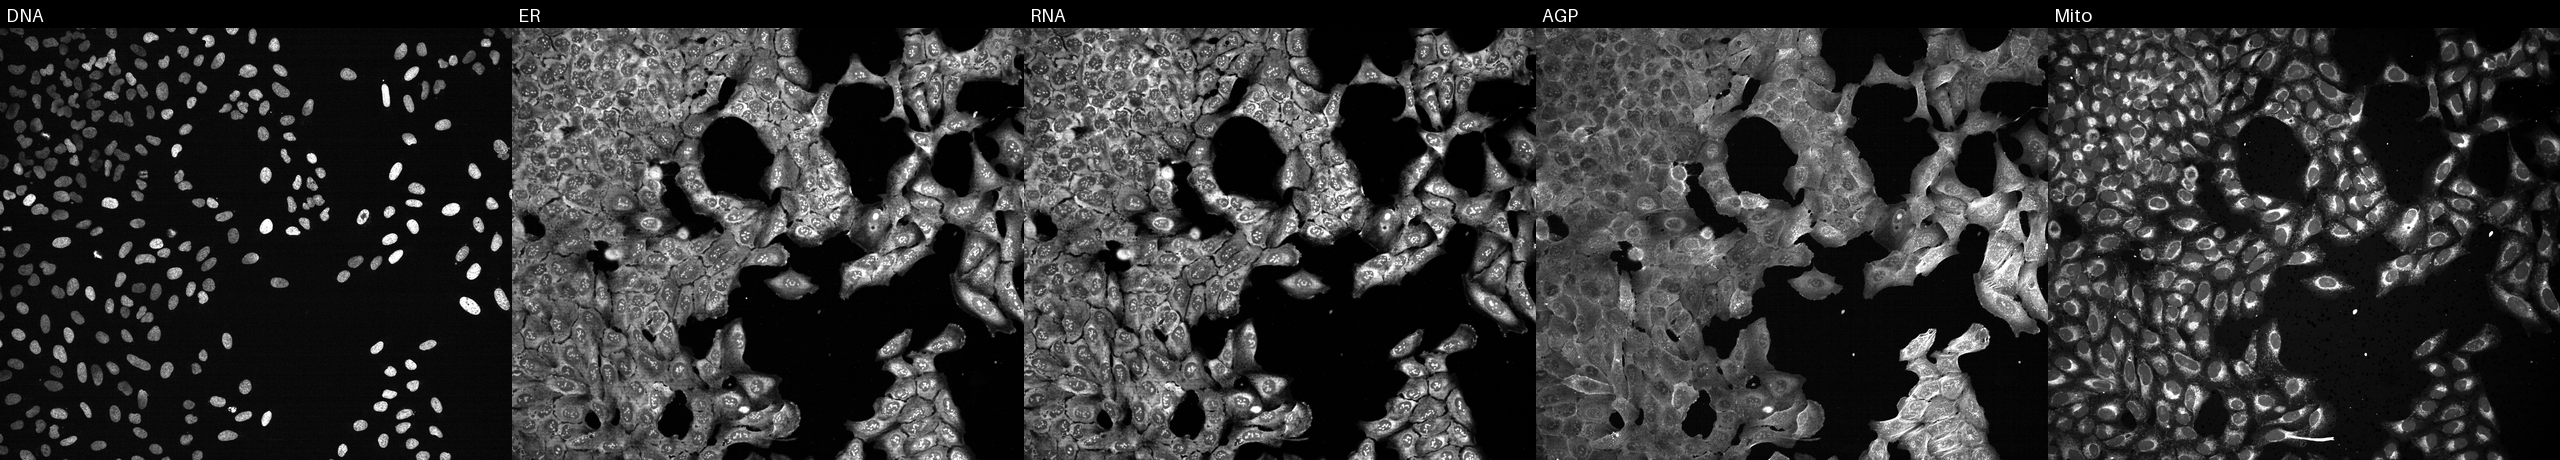
U2OS cells, Cell Painting assay, following CRISPR knockout of IL22RA2 (JUMP id JCP2022_803387). Channels (left→right): DNA (nuclei); ER (endoplasmic reticulum); RNA (nucleoli and cytoplasmic RNA); AGP (actin cytoskeleton, Golgi, and plasma membrane); Mito (mitochondria). Each panel is percentile-stretched 16-bit fluorescence. Source 13, plate CP-CC9-R2-01, well C04.